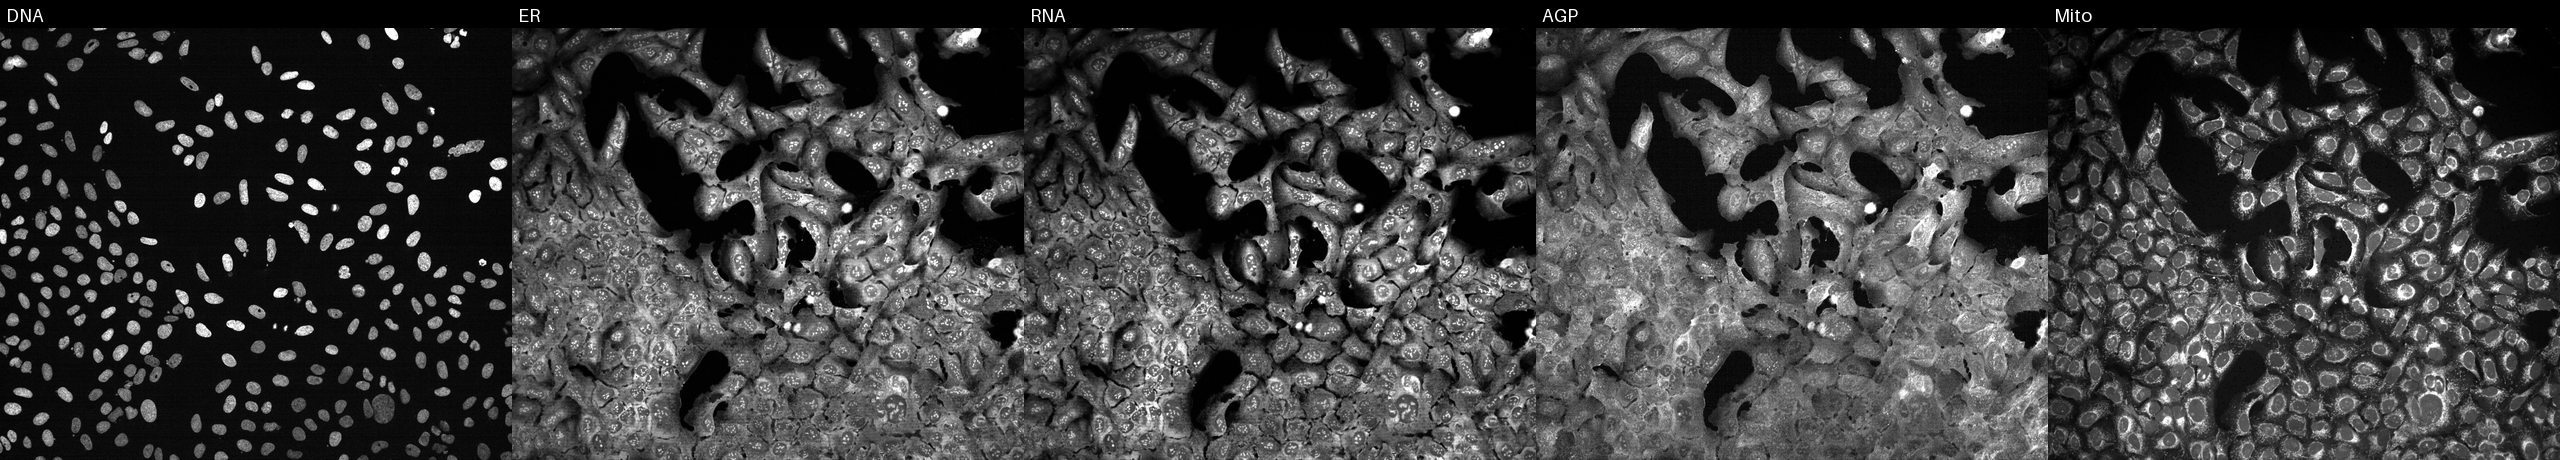
U2OS cells, Cell Painting assay, CRISPR-edited to disrupt SARS (JUMP id JCP2022_806179). The five panels, left to right, show DNA (nuclei); ER (endoplasmic reticulum); RNA (nucleoli and cytoplasmic RNA); AGP (actin cytoskeleton, Golgi, and plasma membrane); Mito (mitochondria). Each panel is percentile-stretched 16-bit fluorescence. Source 13, plate CP-CC9-R3-02, well P14.